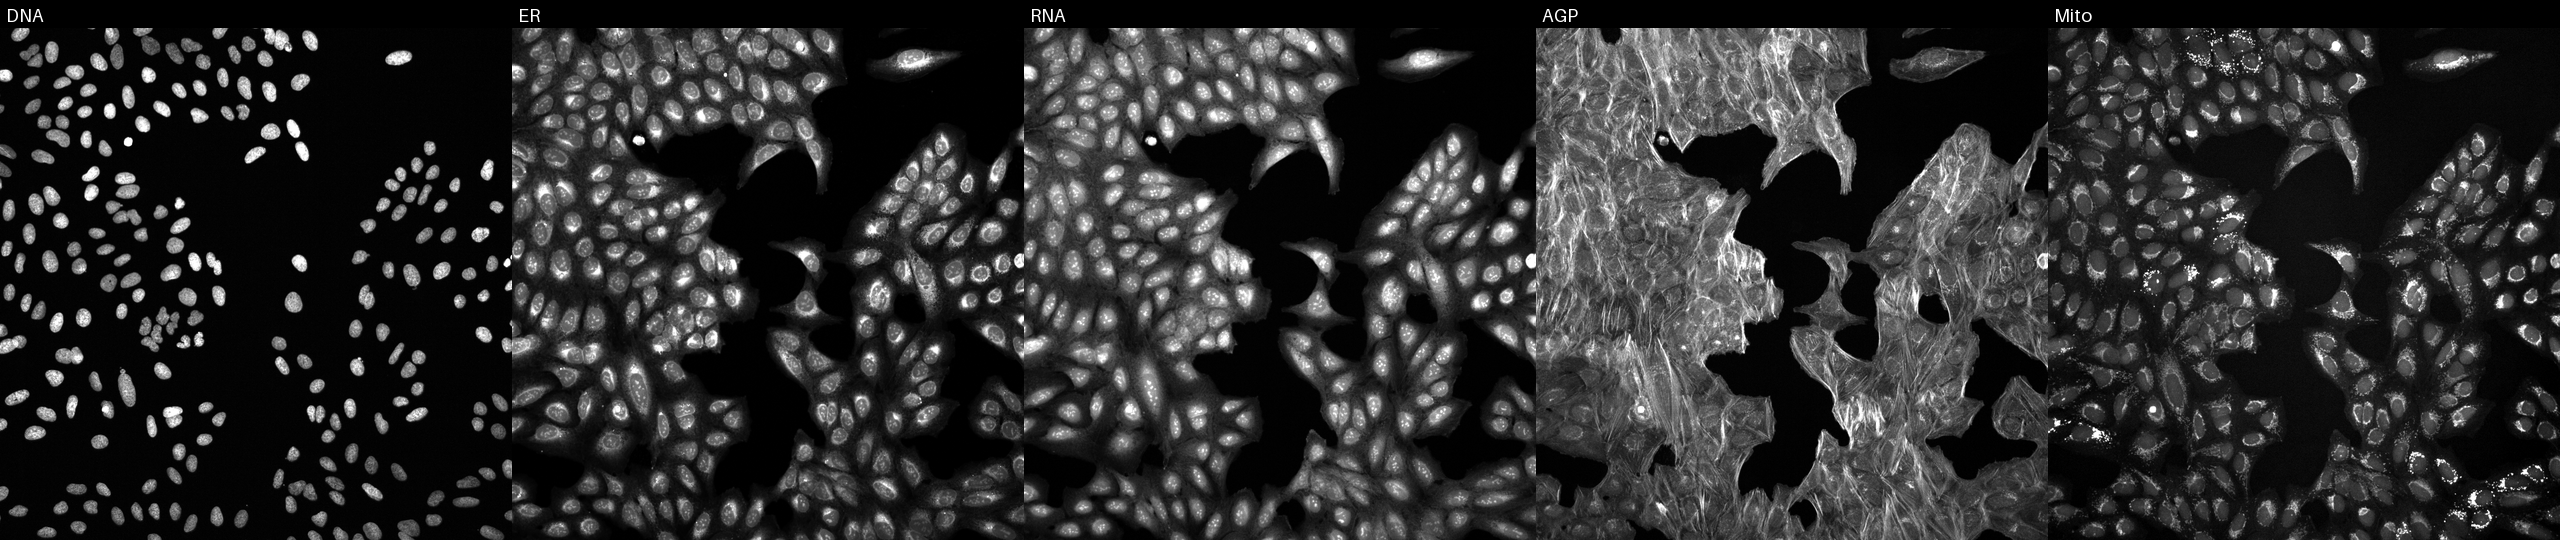
High-content fluorescence microscopy (Cell Painting). Cell line: U2OS. Perturbation: treated with a small-molecule compound (InChIKey IJHPSOVBLPPMNB-UHFFFAOYSA-N) [SMILES: Cc1cccc(NC(=O)c2cc(C3CC3)nc3c2c(C)nn3Cc2ccccc2)c1] (JUMP id JCP2022_035428). Panels show, left to right, DNA, ER, RNA, AGP, and Mito.